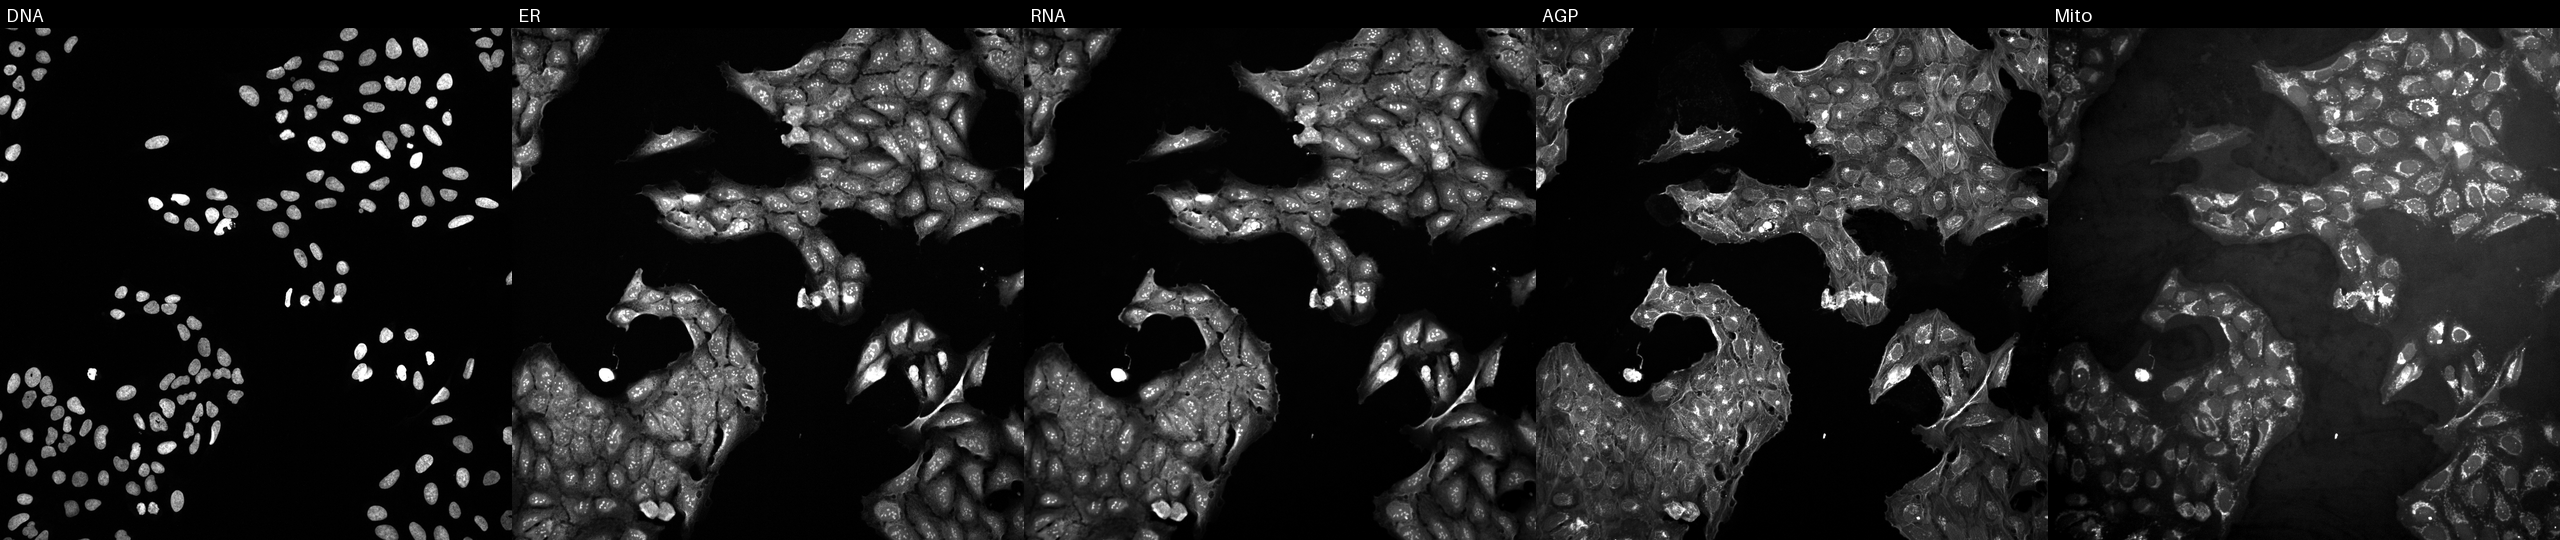
U2OS cells, Cell Painting assay, untreated (empty-well control) (JUMP id JCP2022_999999). Channels (left→right): DNA, ER, RNA, AGP, and Mito. Each panel is percentile-stretched 16-bit fluorescence.